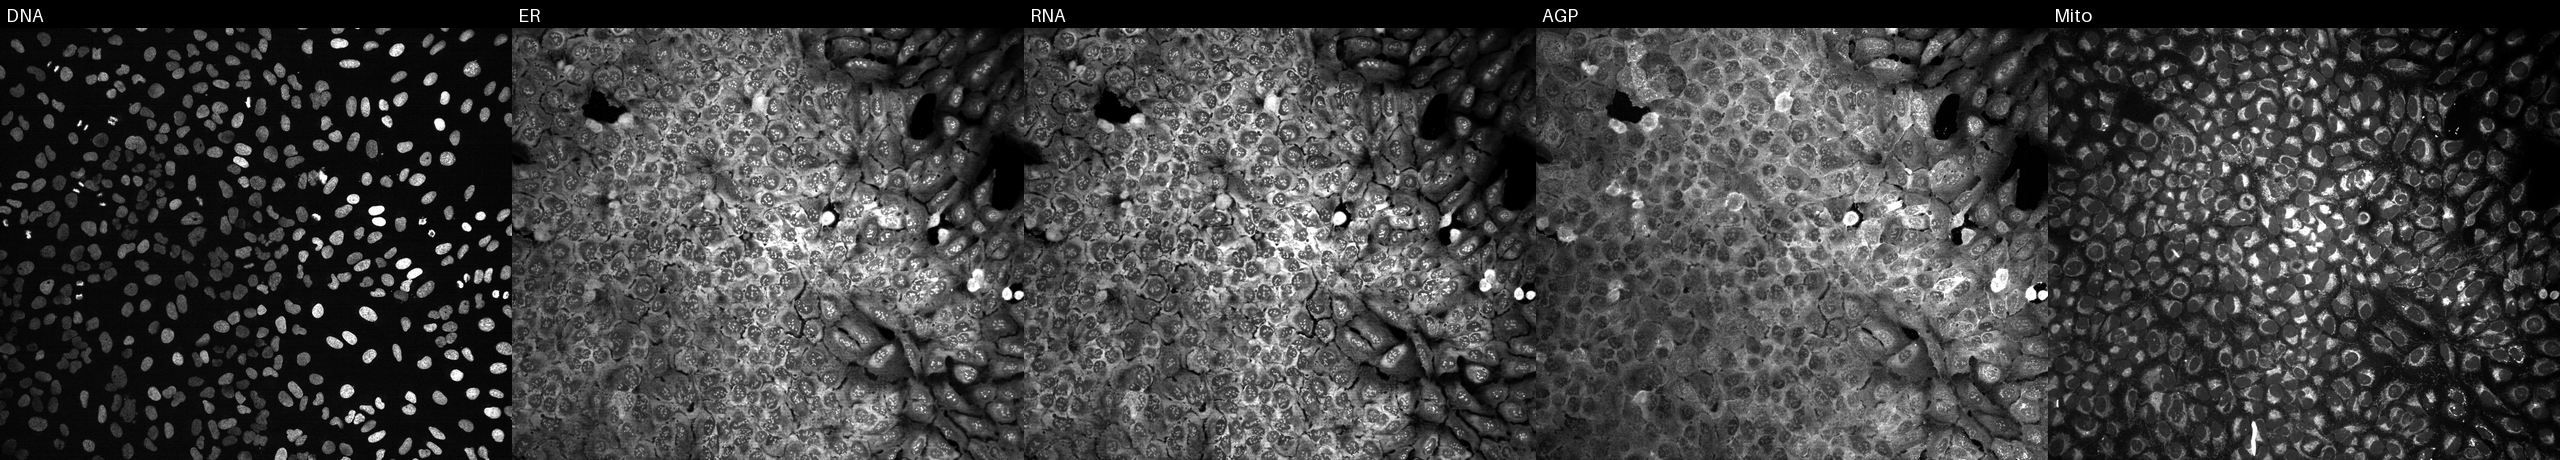
JUMP Cell Painting — CRISPR plate. U2OS cells CRISPR-edited to disrupt CHSY1 (JUMP id JCP2022_801341). The five panels, left to right, show Hoechst 33342, concanavalin A, SYTO 14, phalloidin and WGA, MitoTracker.